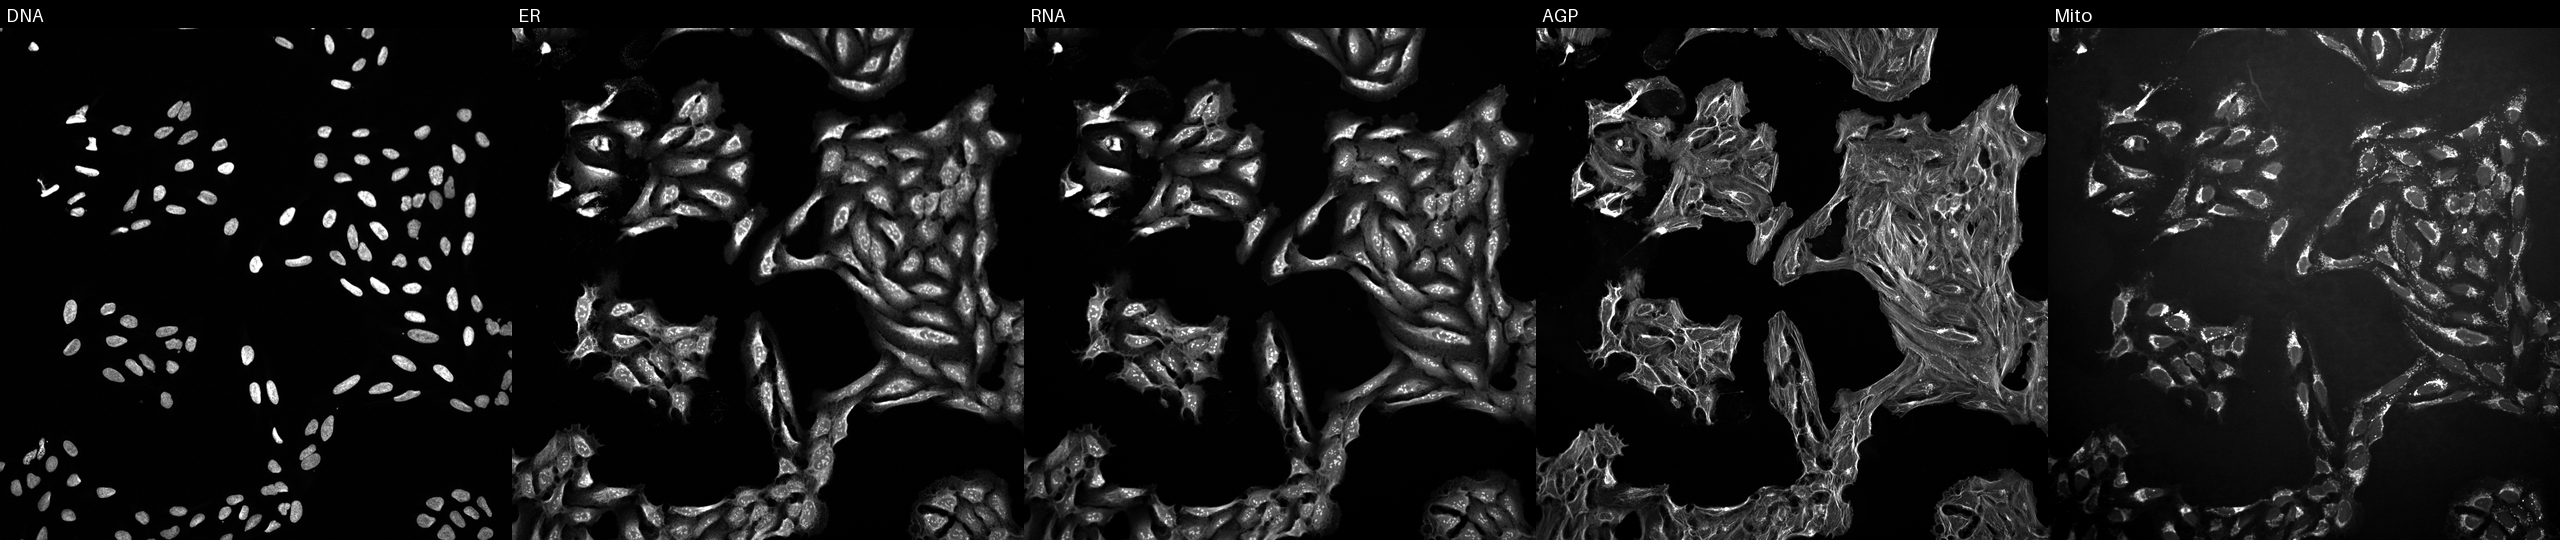
JUMP Cell Painting — TARGET2 plate. U2OS cells treated with a small-molecule compound (InChIKey BCZUAADEACICHN-UHFFFAOYSA-N). The five panels, left to right, show DNA (nuclei); ER (endoplasmic reticulum); RNA (nucleoli and cytoplasmic RNA); AGP (actin cytoskeleton, Golgi, and plasma membrane); Mito (mitochondria). Source 10, plate Dest210726-160150, well D12.